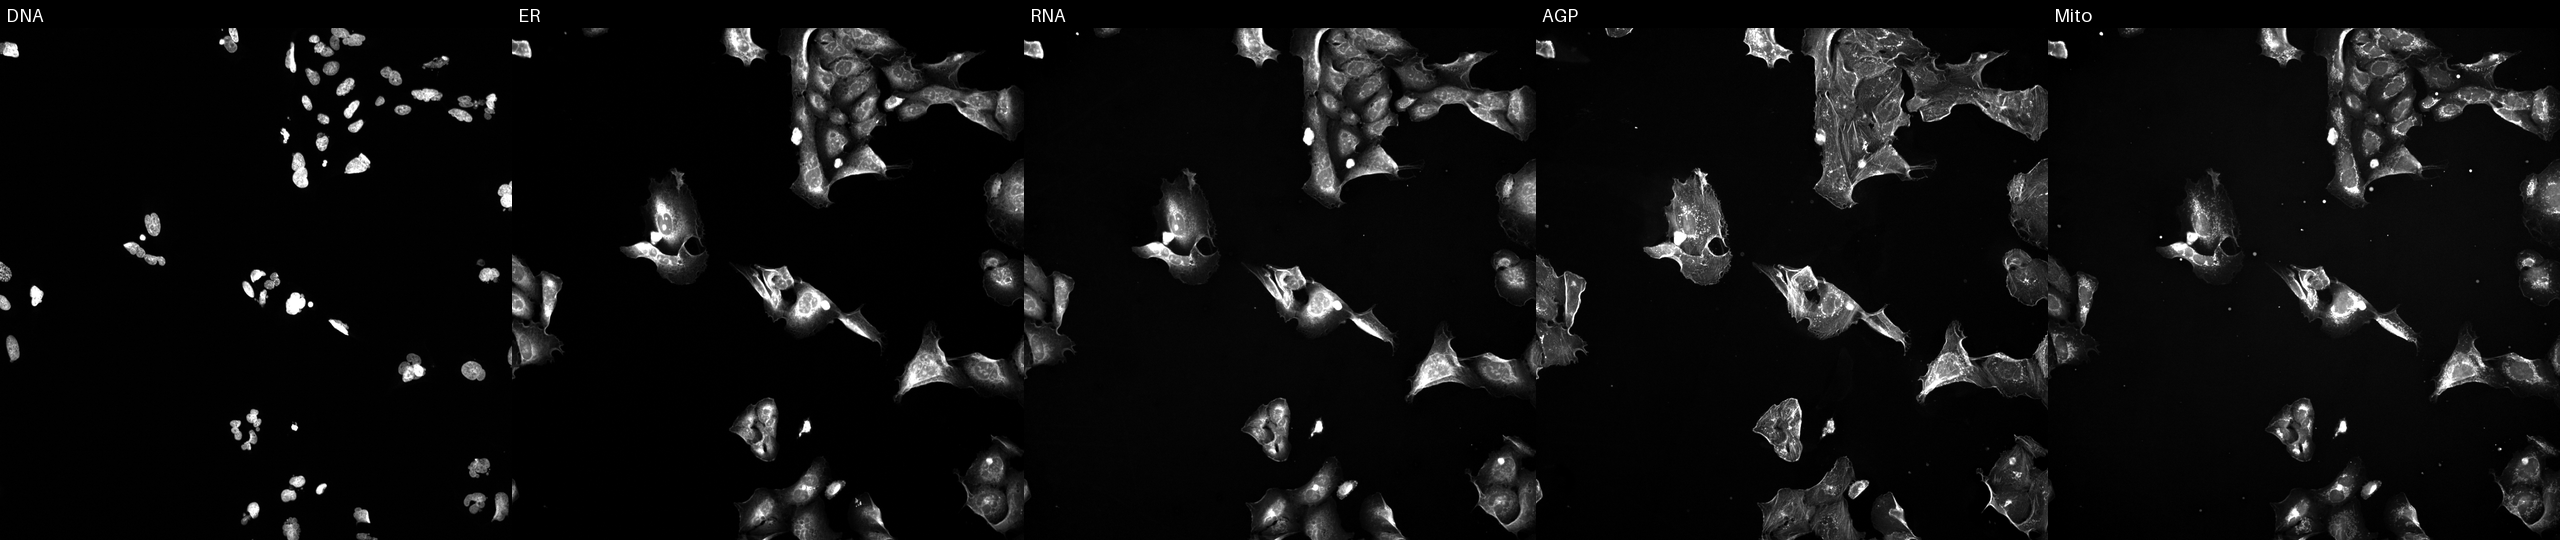
High-content fluorescence microscopy (Cell Painting). Cell line: U2OS. Perturbation: exposed to a small-molecule compound (InChIKey JOLJIIDDOBNFHW-UHFFFAOYSA-N) [SMILES: CCCCCCOc1nsnc1C1=CCCN(C)C1]. Channels (left→right): DNA, ER, RNA, AGP, and Mito.